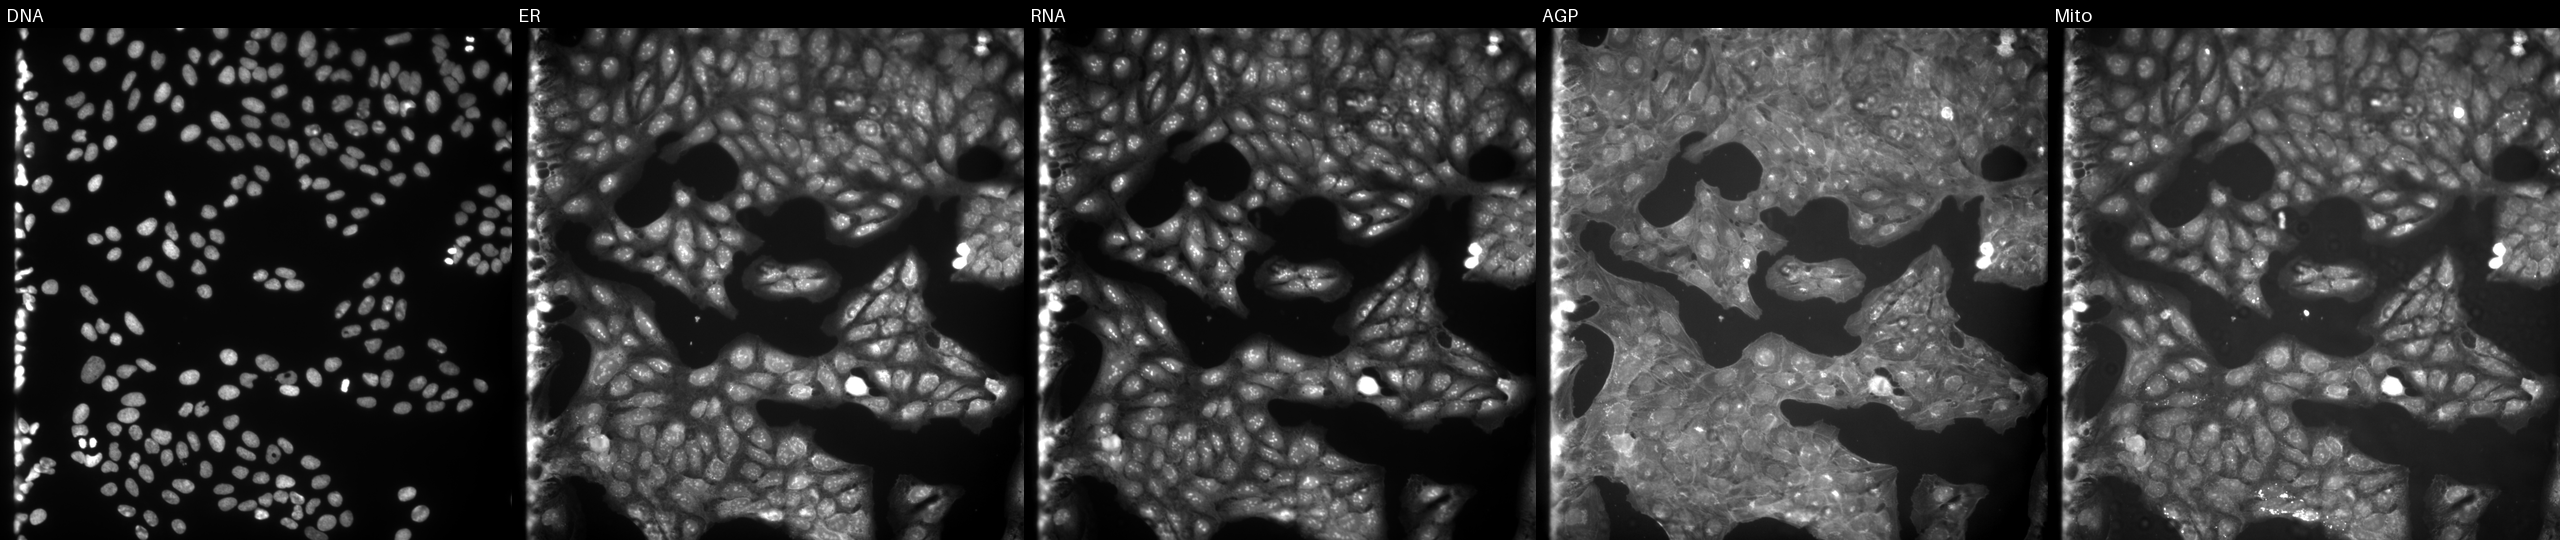
Five-channel Cell Painting image of U2OS cells exposed to a small-molecule compound. Channels (left→right): DNA, ER, RNA, AGP, and Mito. Source 9, plate GR00003382, well A17.